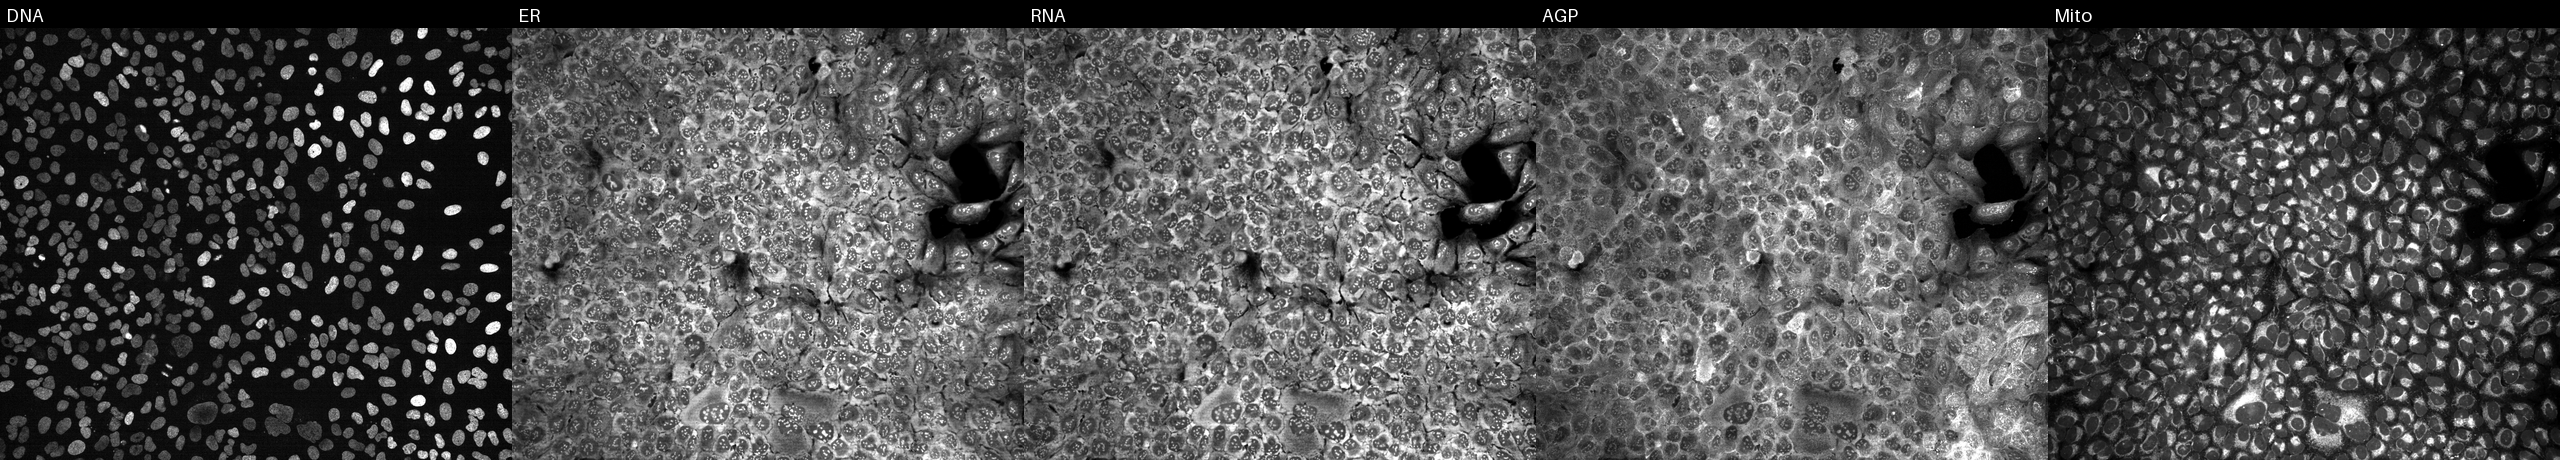
JUMP Cell Painting — CRISPR plate. U2OS cells with ABCD1 knocked out by CRISPR. Channels (left→right): DNA, ER, RNA, AGP, and Mito. Source 13, plate CP-CC9-R4-03, well E14.